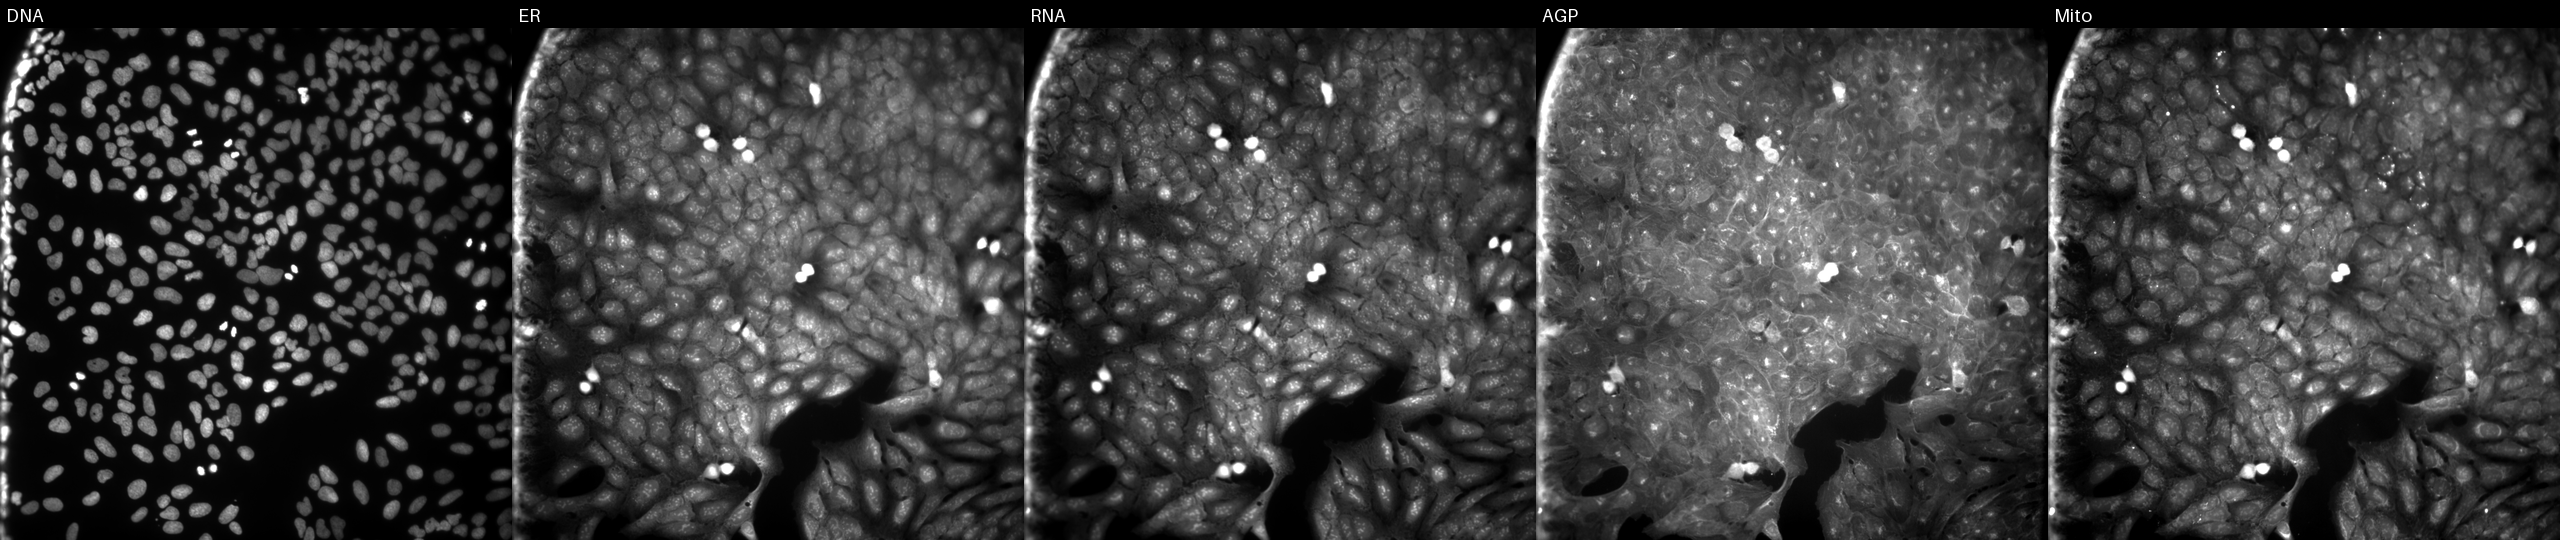
The five panels, left to right, show DNA, ER, RNA, AGP, and Mito. U2OS osteosarcoma cells treated with a small-molecule compound (InChIKey PFRFPUIFDBUYHH-UHFFFAOYSA-N). Cell Painting assay, JUMP-CP dataset.